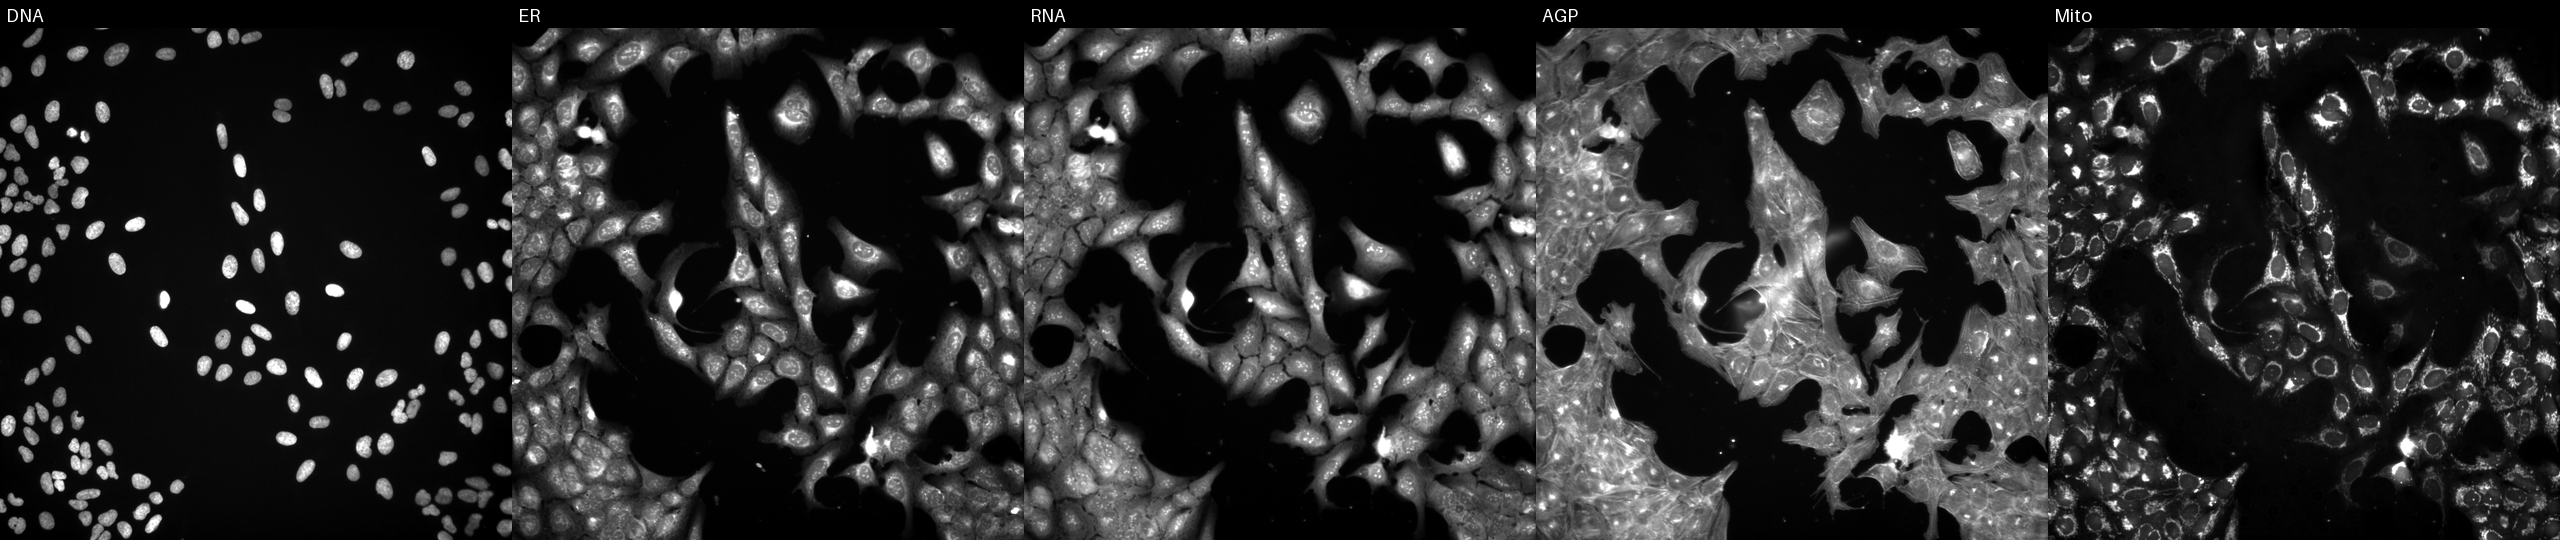
U2OS cells, Cell Painting assay, perturbed with a small-molecule compound (InChIKey DSLRVRBSNLHVBH-UHFFFAOYSA-N) (JUMP id JCP2022_017914). Channels (left→right): Hoechst 33342, concanavalin A, SYTO 14, phalloidin and WGA, MitoTracker. Each panel is percentile-stretched 16-bit fluorescence.